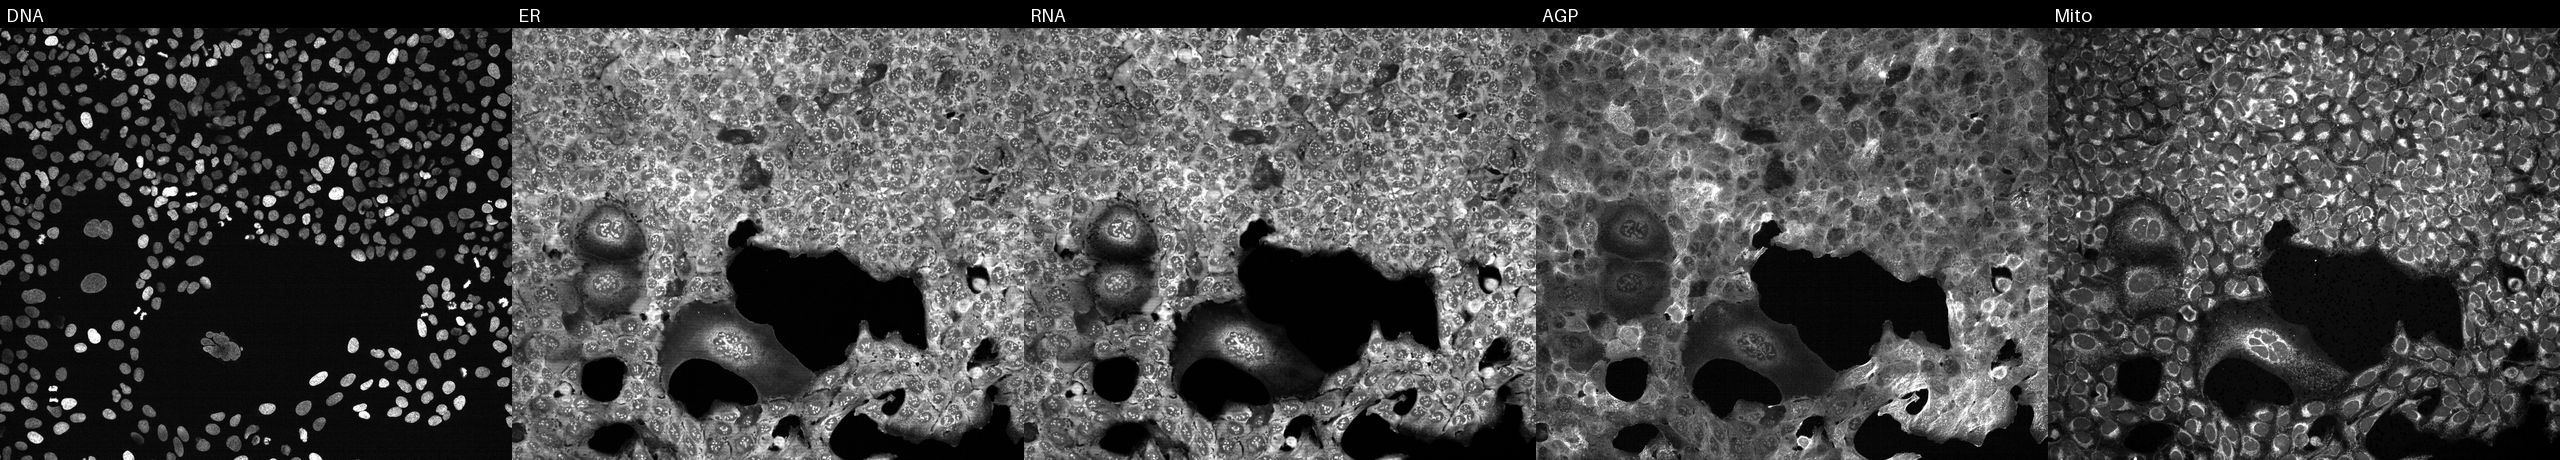
This image strip shows the five Cell Painting channels for a single field of U2OS cells exposed to the positive-control compound LY2109761. From left to right: Hoechst 33342, concanavalin A, SYTO 14, phalloidin and WGA, MitoTracker.